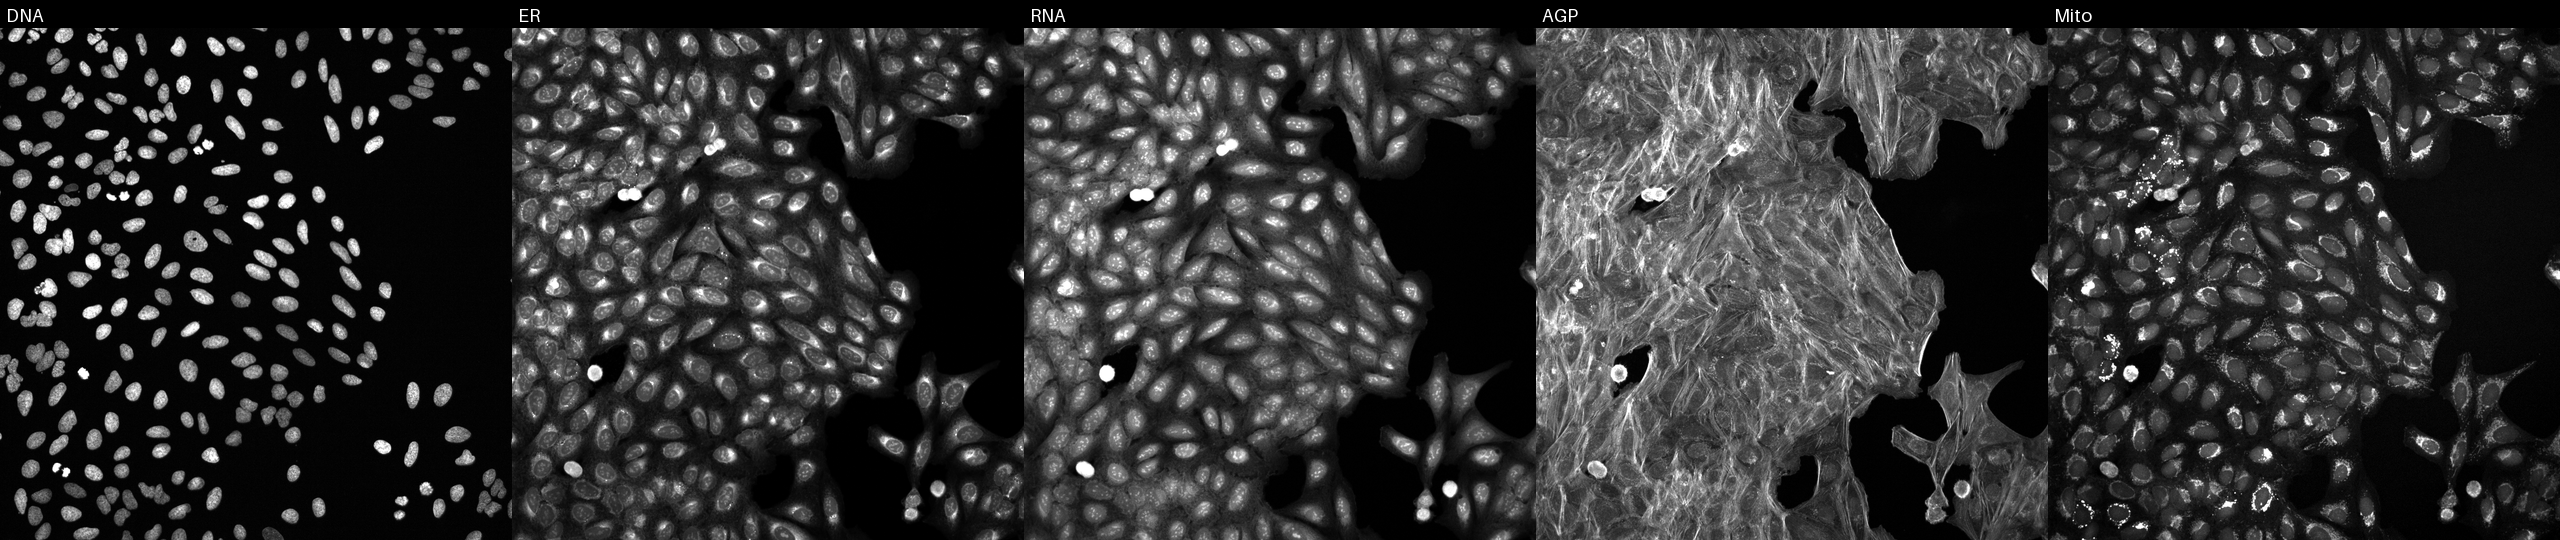
JUMP Cell Painting — COMPOUND plate. U2OS cells exposed to DMSO alone as a negative control (JUMP id JCP2022_033924). Panels show, left to right, Hoechst 33342, concanavalin A, SYTO 14, phalloidin and WGA, MitoTracker.